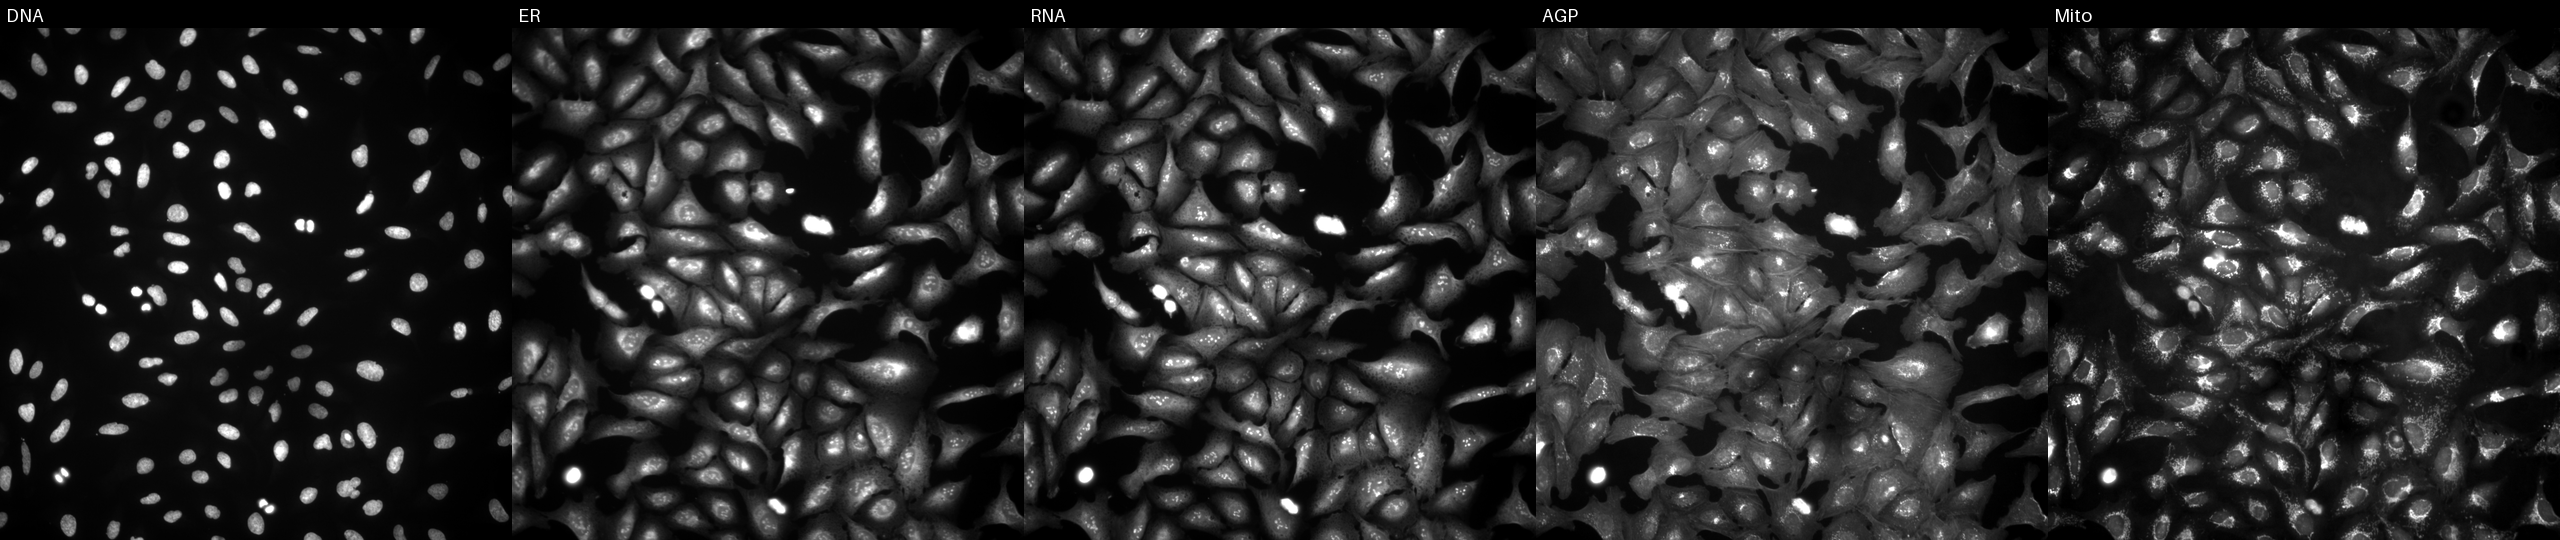
JUMP Cell Painting — ORF plate. U2OS cells transduced with an ORF construct for COA6. Channels (left→right): Hoechst 33342, concanavalin A, SYTO 14, phalloidin and WGA, MitoTracker. Source 4, plate BR00124790, well G06.